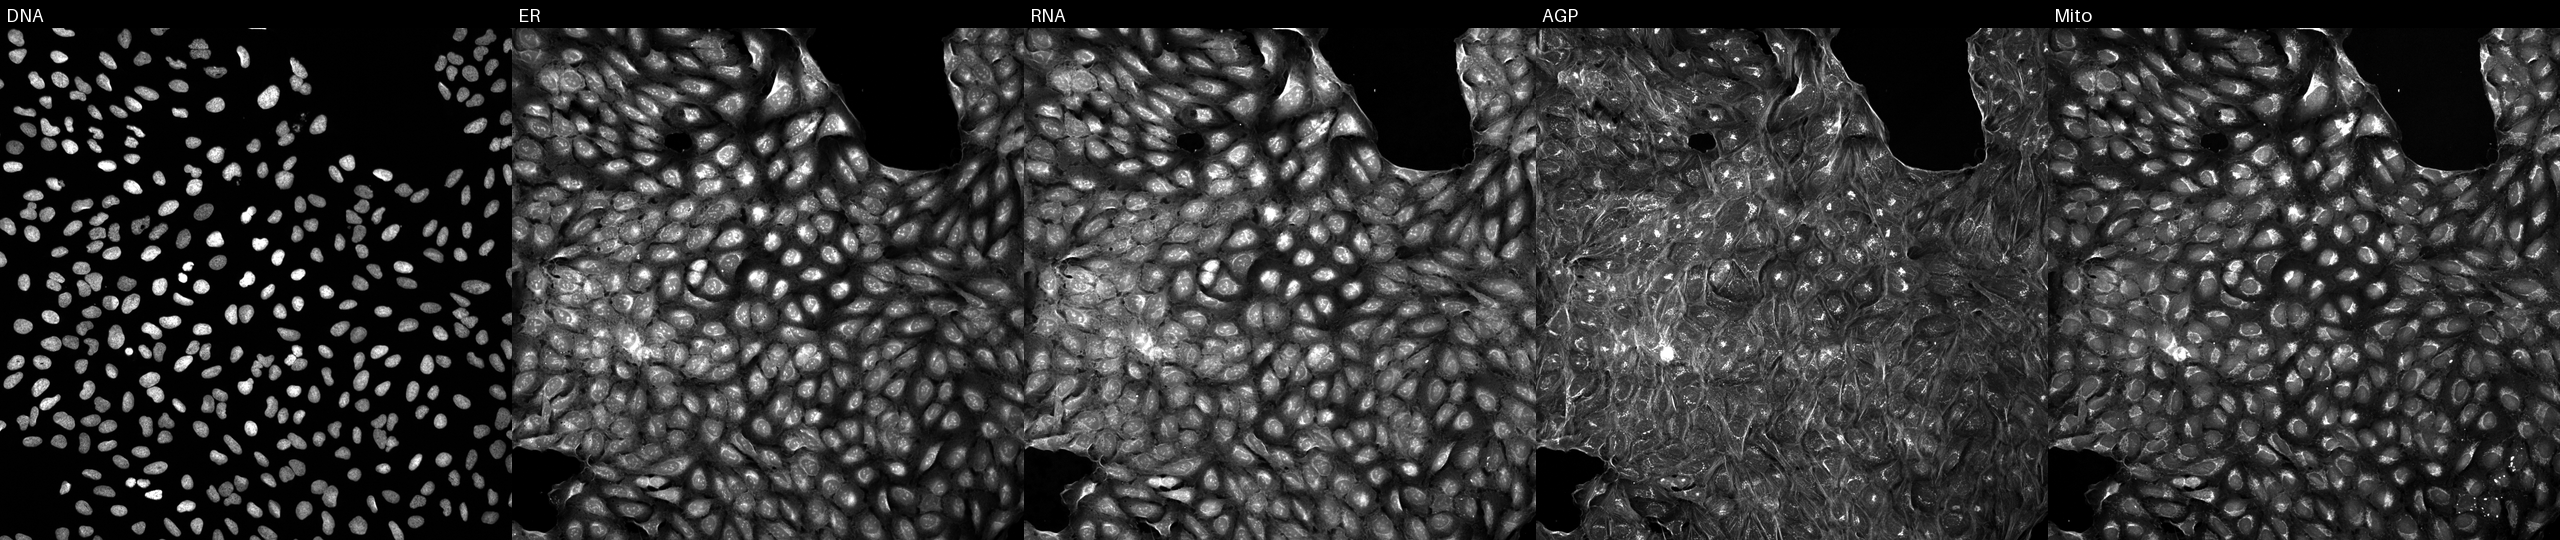
Five-channel Cell Painting image of U2OS cells treated with a small-molecule compound (JUMP id JCP2022_021614). Channels (left→right): Hoechst 33342, concanavalin A, SYTO 14, phalloidin and WGA, MitoTracker.